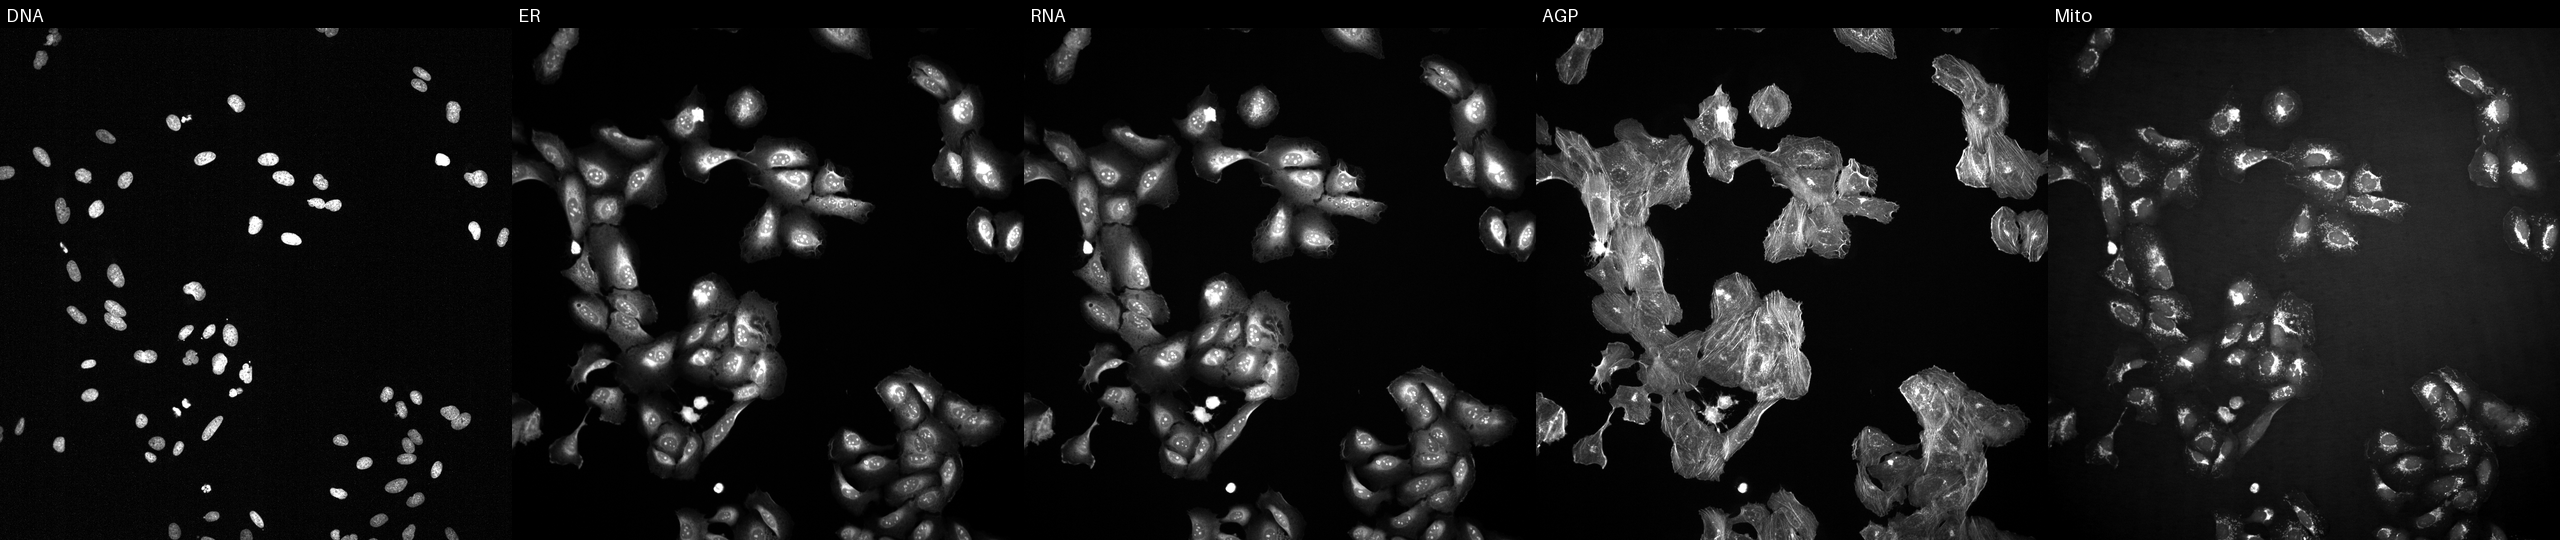
JUMP Cell Painting — COMPOUND plate. U2OS cells exposed to the positive-control compound TC-S-7004 (JUMP id JCP2022_012818). Panels show, left to right, DNA, ER, RNA, AGP, and Mito.